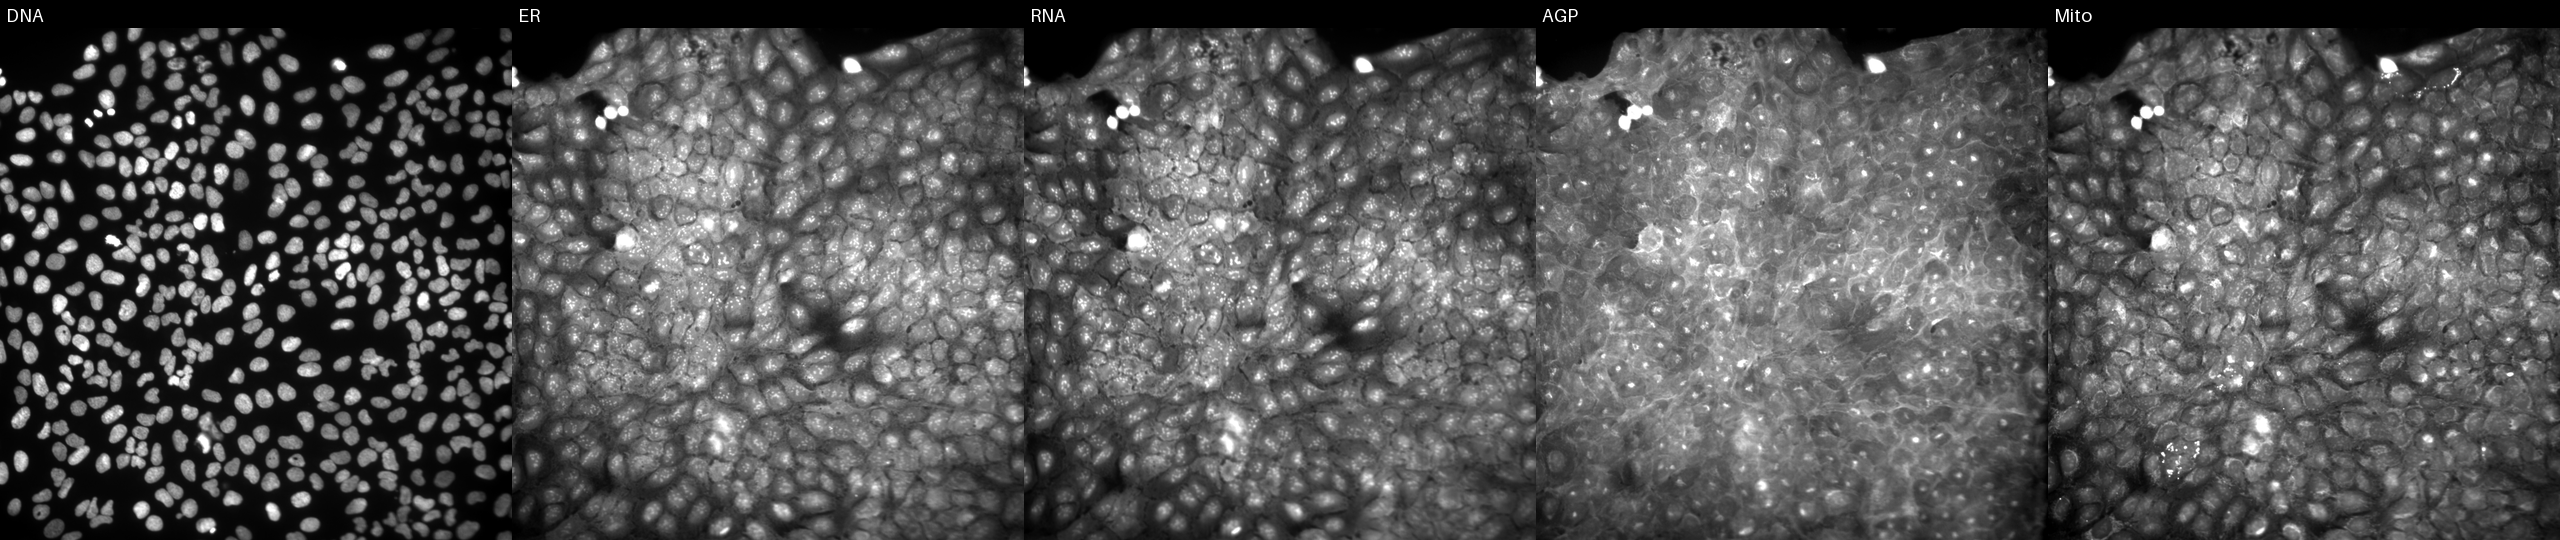
U2OS cells, Cell Painting assay, treated with a small-molecule compound (JUMP id JCP2022_054753). Panels show, left to right, Hoechst 33342, concanavalin A, SYTO 14, phalloidin and WGA, MitoTracker. Each panel is percentile-stretched 16-bit fluorescence.